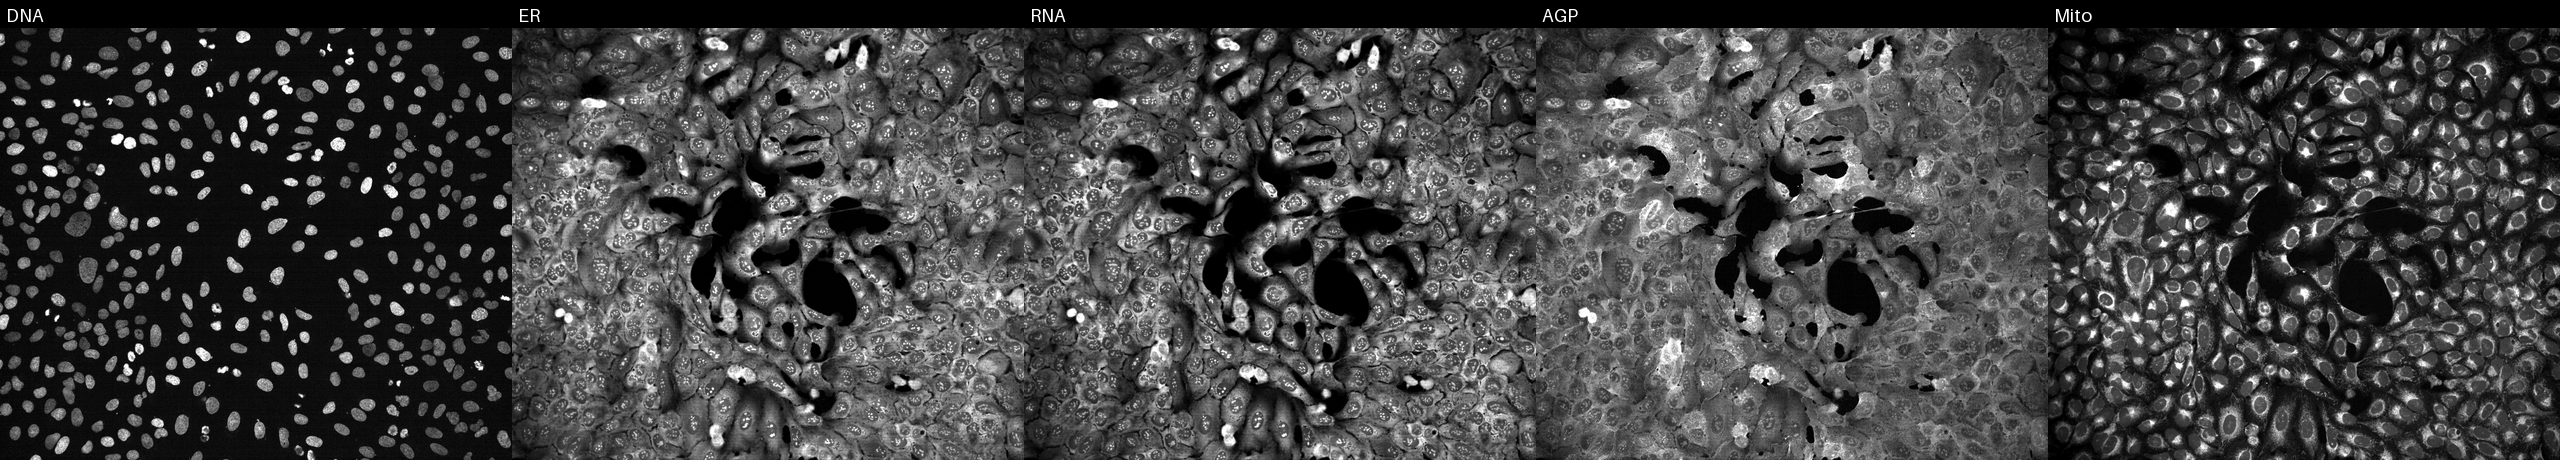
Five-channel Cell Painting image of U2OS cells with GALNT15 knocked out by CRISPR (JUMP id JCP2022_802591). Channels (left→right): DNA, ER, RNA, AGP, and Mito.